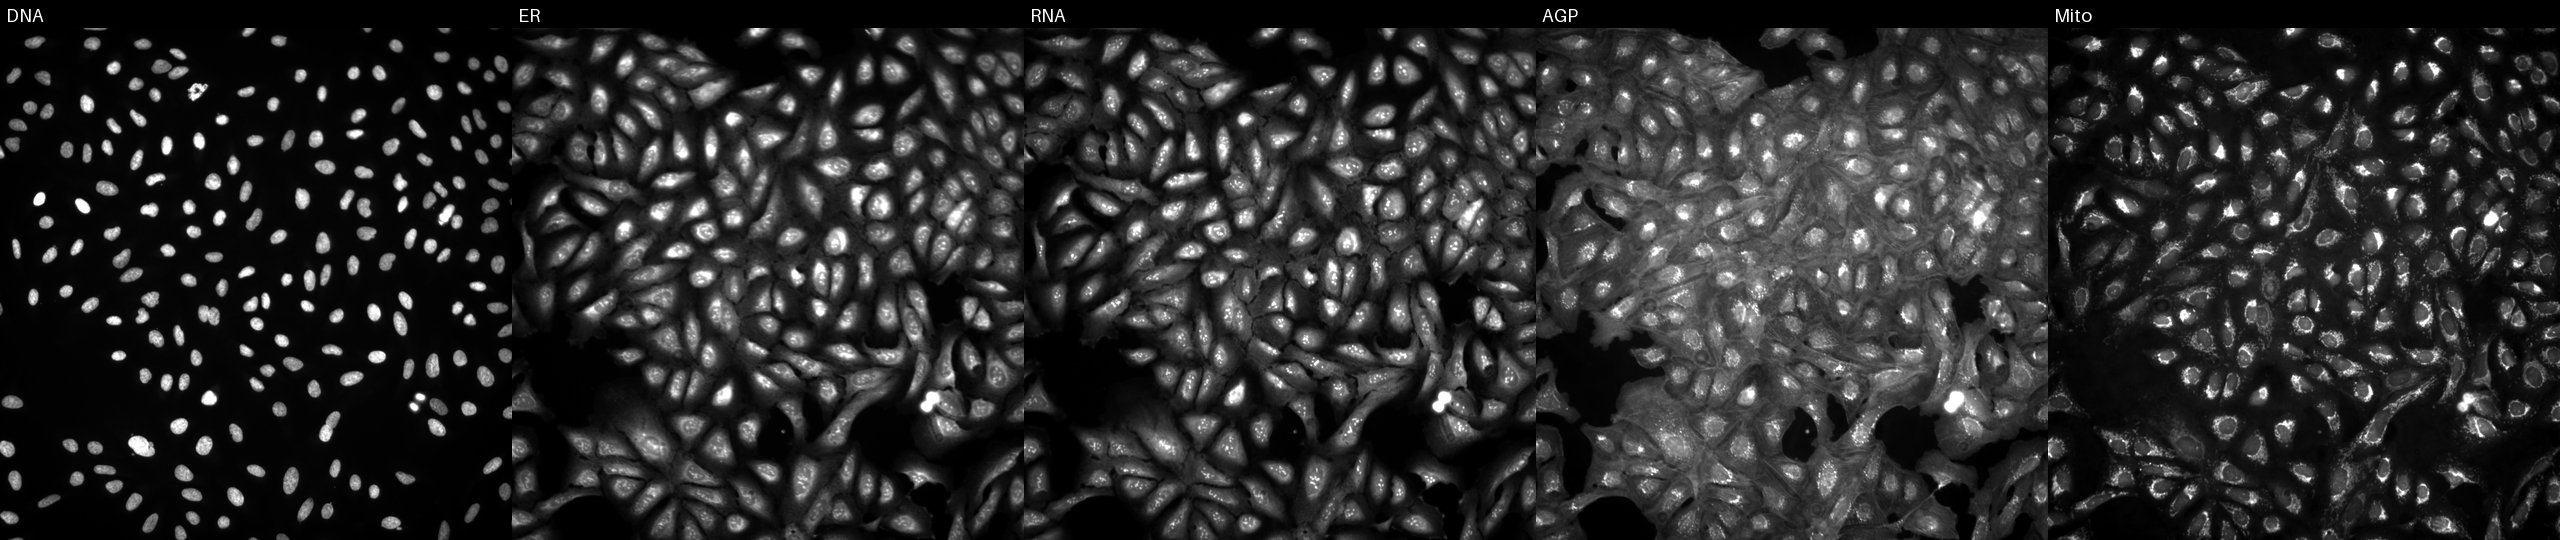
The five panels, left to right, show DNA, ER, RNA, AGP, and Mito. U2OS osteosarcoma cells in an empty control well (no perturbation). Cell Painting assay, JUMP-CP dataset. Source 4, plate BR00124793, well F13.